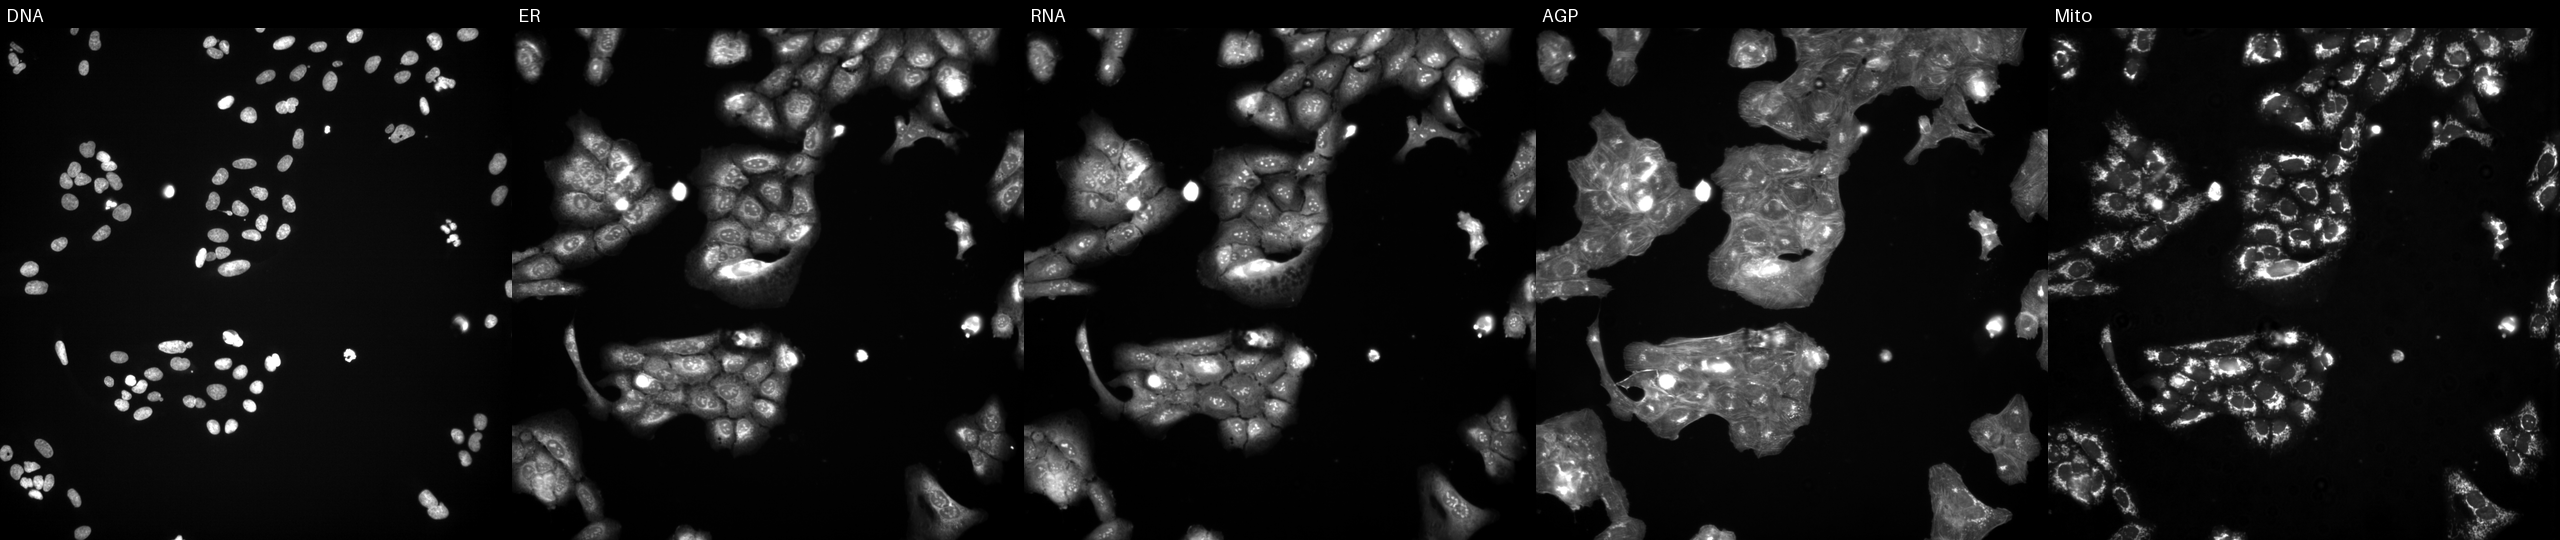
U2OS cells, Cell Painting assay, treated with a small-molecule compound (InChIKey MAKMQGKJURAJEN-UHFFFAOYSA-N) (JUMP id JCP2022_052870). From left to right: DNA, ER, RNA, AGP, and Mito. Each panel is percentile-stretched 16-bit fluorescence. Source 3, plate JCPQC051, well G02.